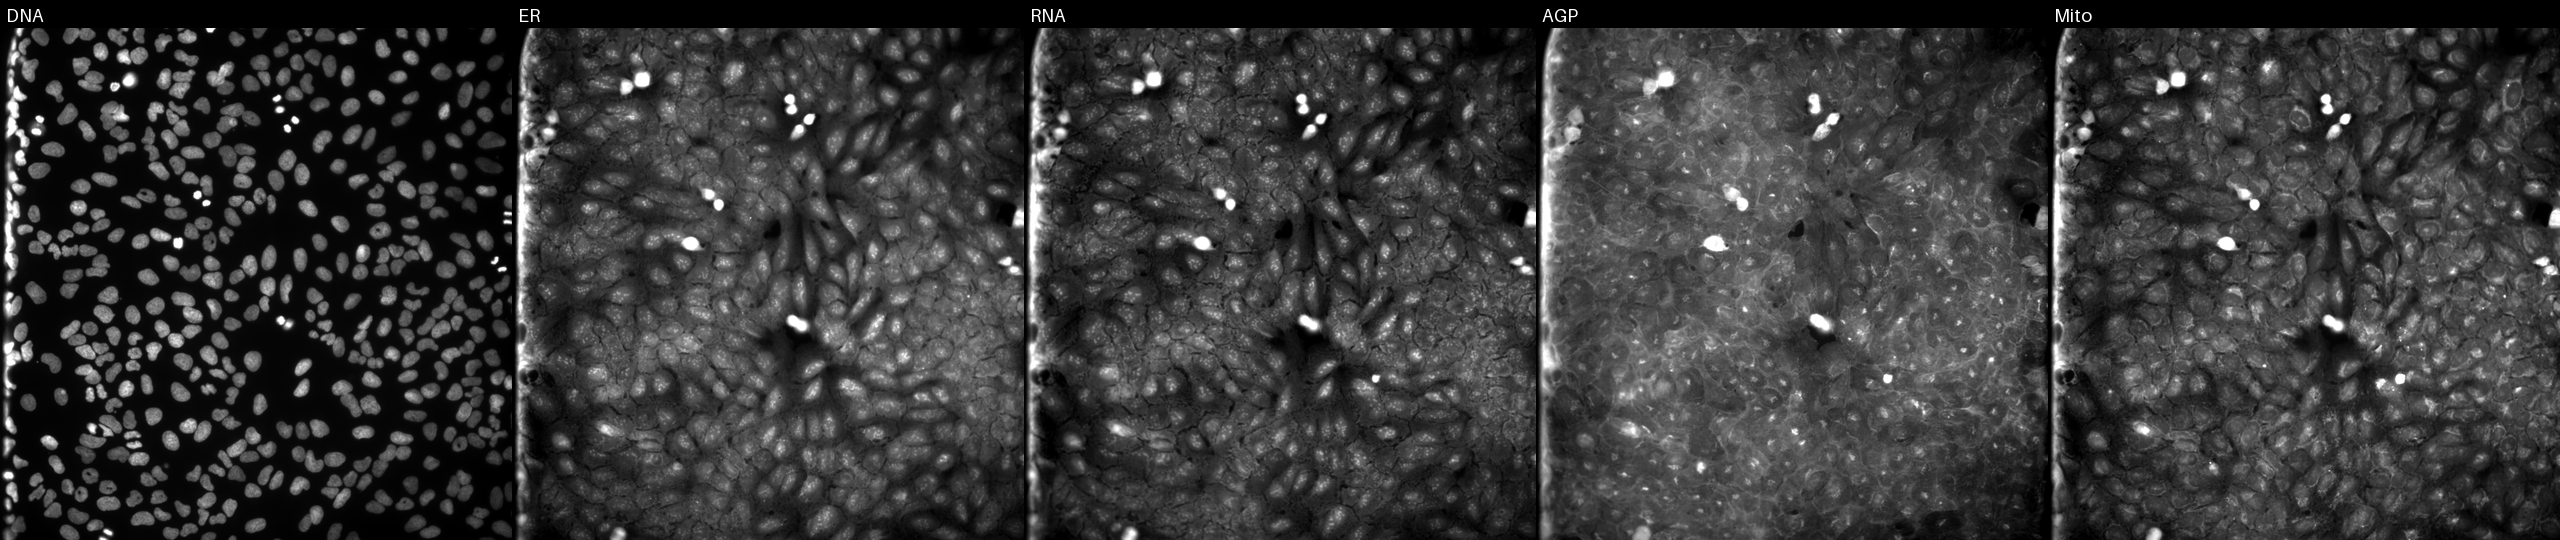
This image strip shows the five Cell Painting channels for a single field of U2OS cells exposed to a small-molecule compound. The five panels, left to right, show DNA, ER, RNA, AGP, and Mito. Source 9, plate GR00003381, well M11.